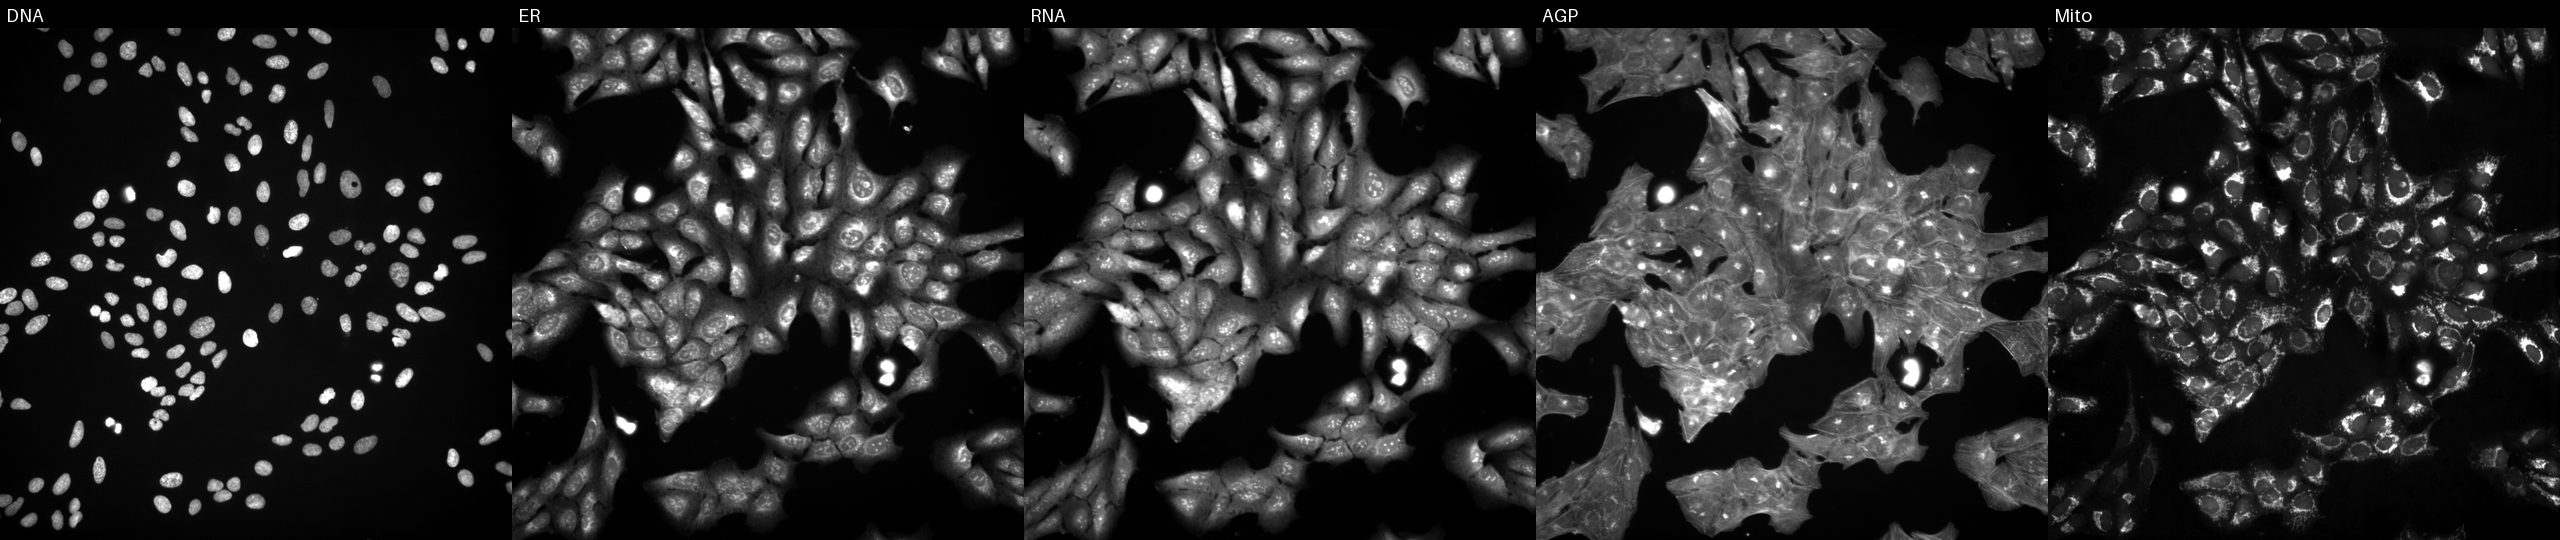
JUMP Cell Painting — TARGET2 plate. U2OS cells exposed to a small-molecule compound (InChIKey XDFKWGIBQMHSOH-UHFFFAOYSA-N) (JUMP id JCP2022_102917). The five panels, left to right, show Hoechst 33342, concanavalin A, SYTO 14, phalloidin and WGA, MitoTracker. Source 3, plate JCPQC053, well F08.